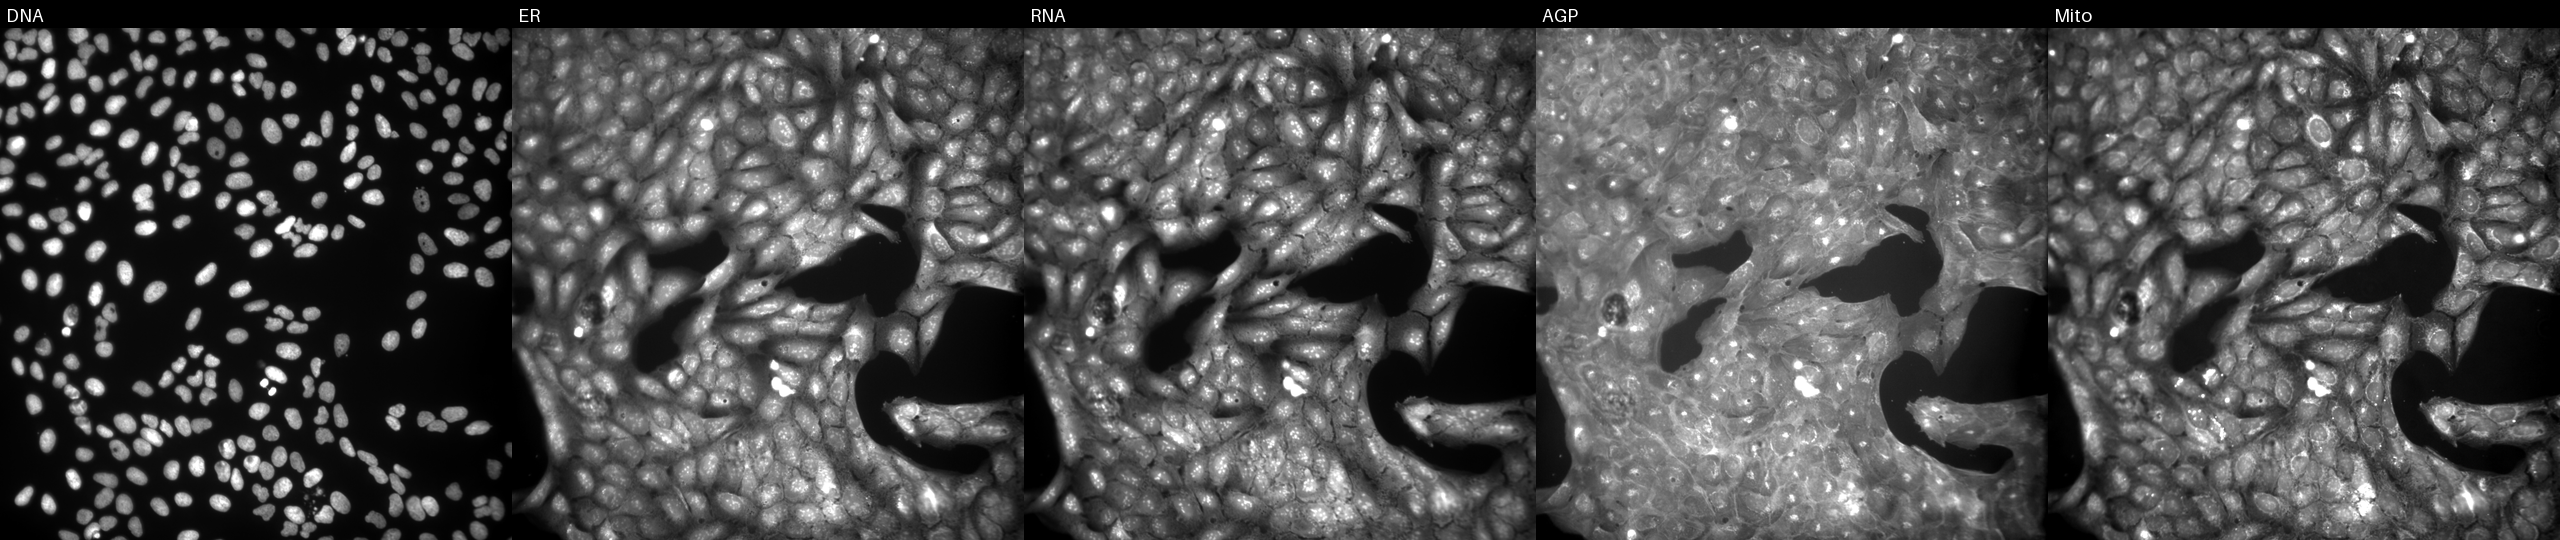
JUMP Cell Painting — COMPOUND plate. U2OS cells treated with a small-molecule compound [SMILES: Cc1cccc(C(=O)Sc2cccccc2=O)c1]. Channels (left→right): Hoechst 33342, concanavalin A, SYTO 14, phalloidin and WGA, MitoTracker.